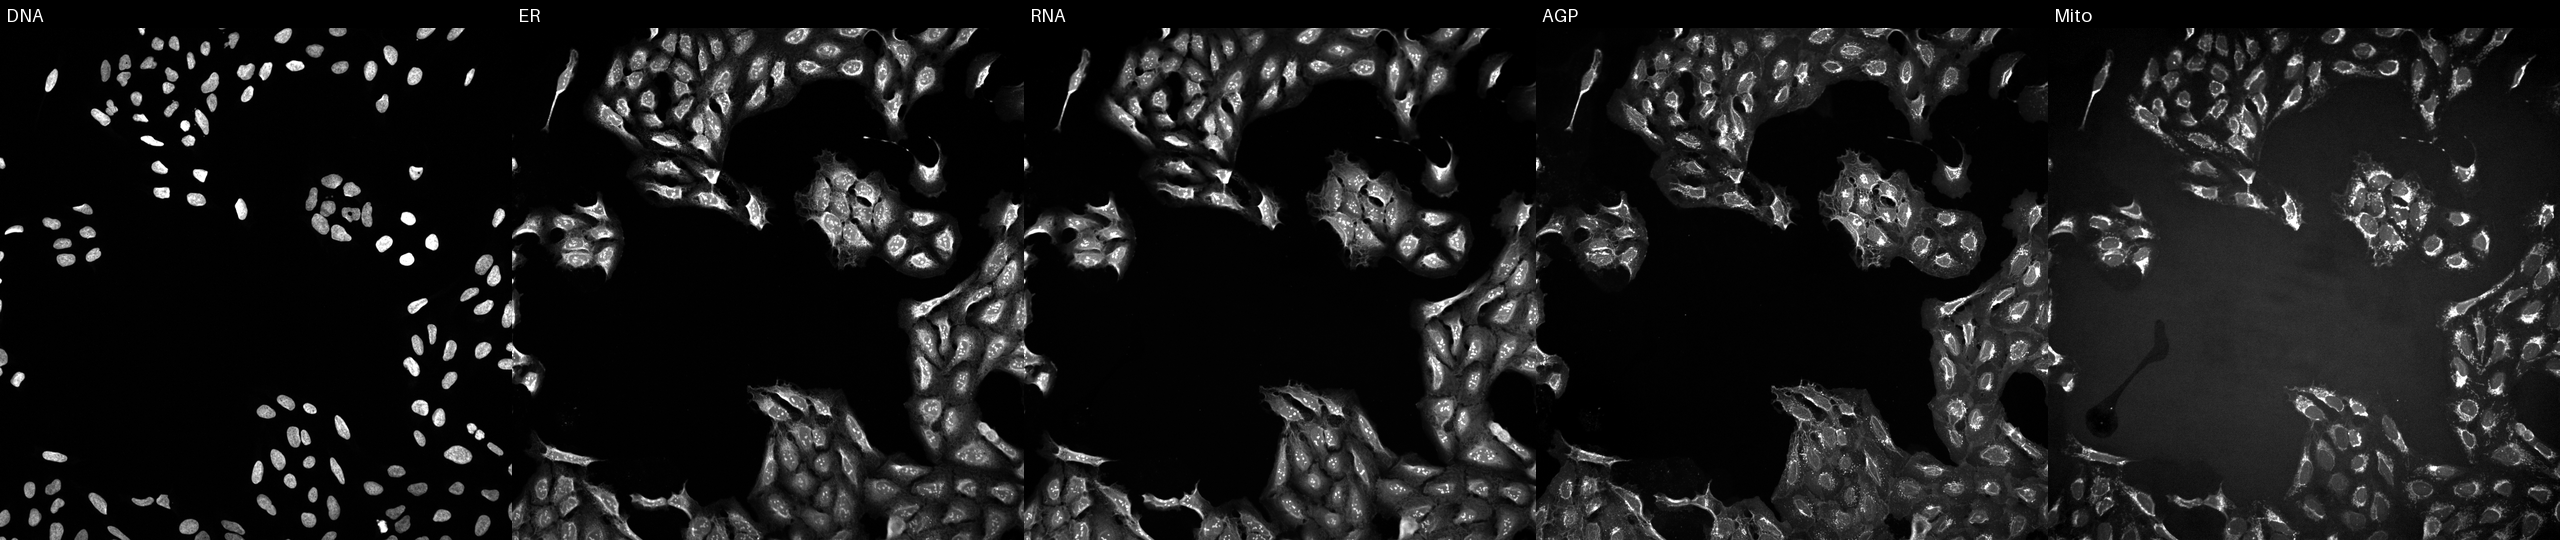
High-content fluorescence microscopy (Cell Painting). Cell line: U2OS. Perturbation: exposed to a small-molecule compound [SMILES: O=C(O)c1ccccc1O] (JUMP id JCP2022_108326). Panels show, left to right, Hoechst 33342, concanavalin A, SYTO 14, phalloidin and WGA, MitoTracker. Source 10, plate Dest210803-153958, well A04.